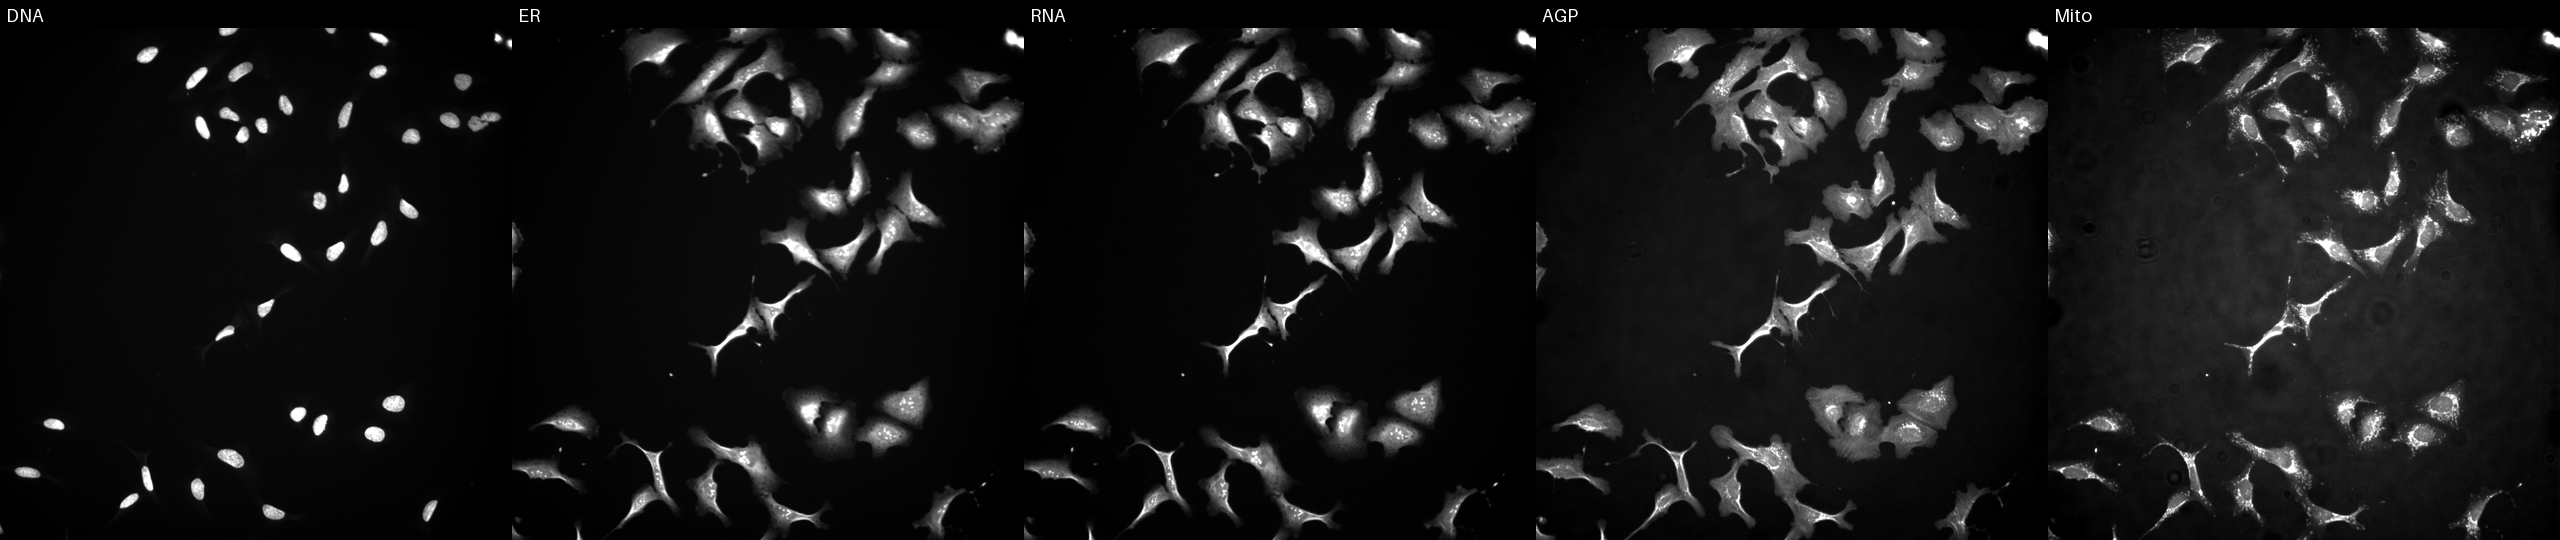
This image strip shows the five Cell Painting channels for a single field of U2OS cells transduced with an ORF construct for ZNF418. Channels (left→right): Hoechst 33342, concanavalin A, SYTO 14, phalloidin and WGA, MitoTracker.